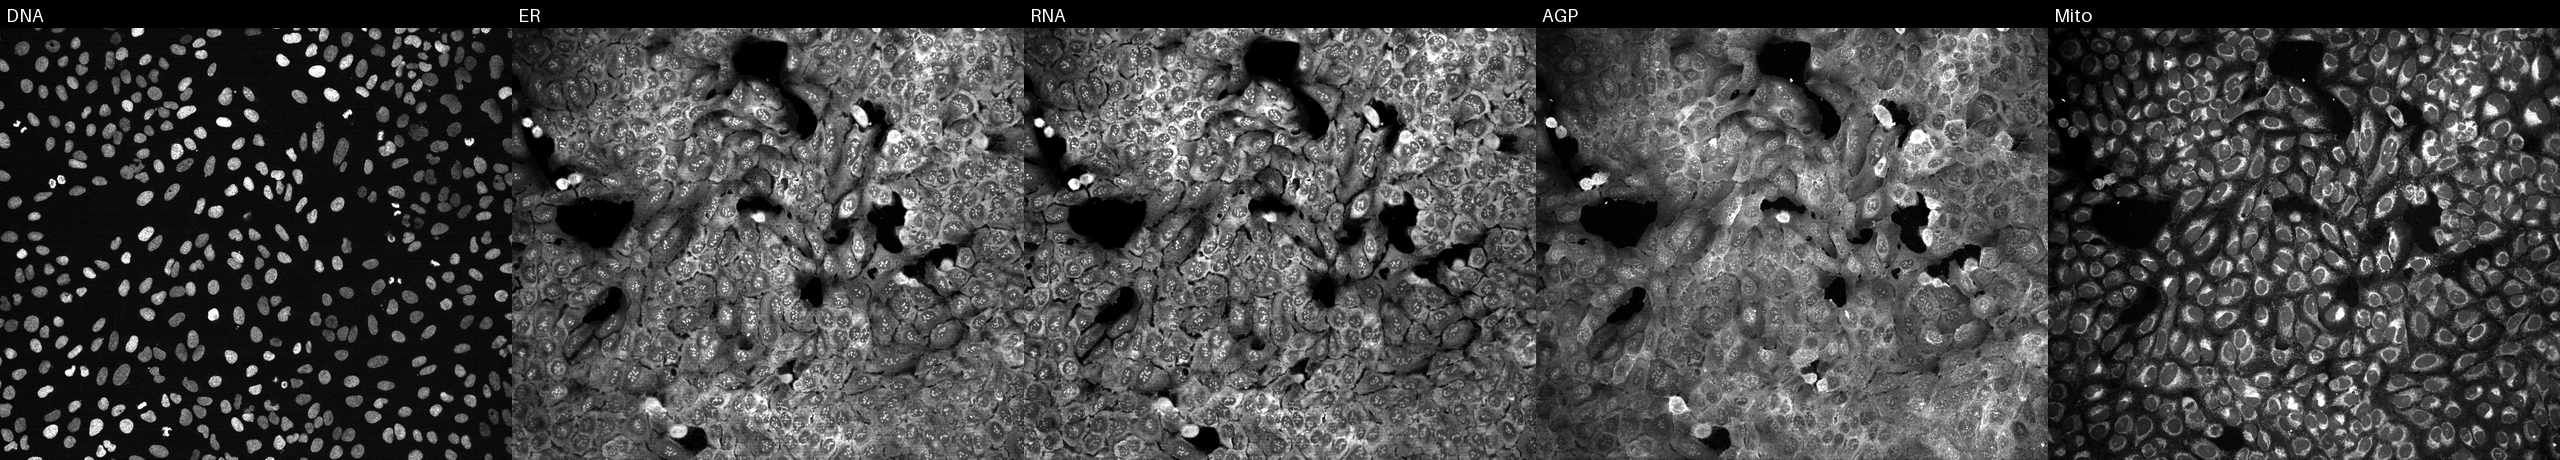
This image strip shows the five Cell Painting channels for a single field of U2OS cells with DIO1 knocked out by CRISPR (JUMP id JCP2022_801816). The five panels, left to right, show Hoechst 33342, concanavalin A, SYTO 14, phalloidin and WGA, MitoTracker.